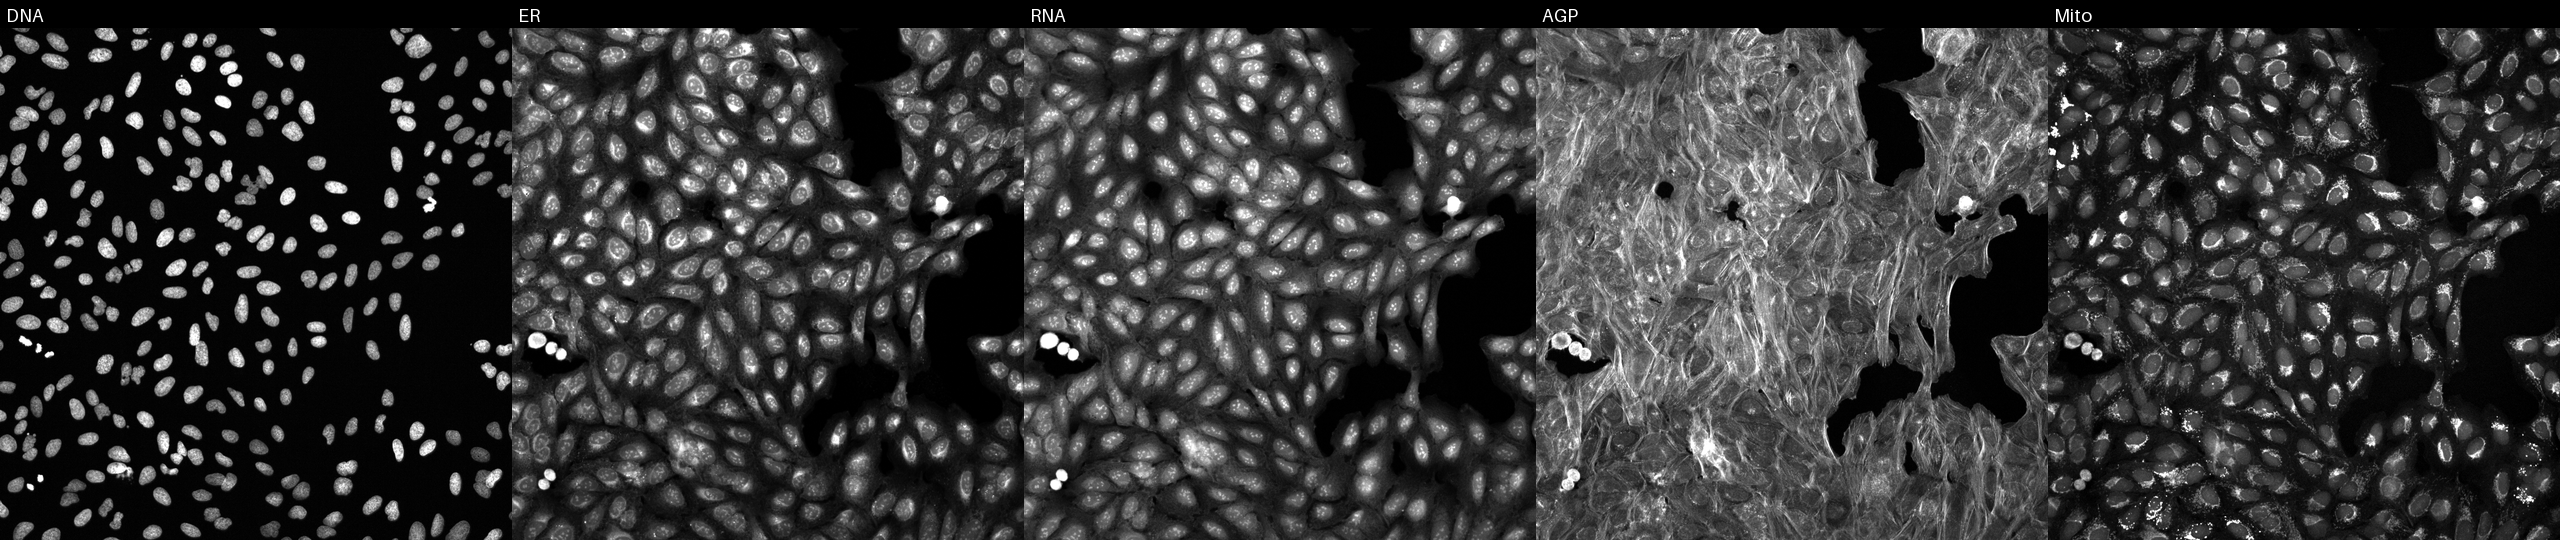
U2OS cells, Cell Painting assay, treated with aloxistatin (positive-control compound). From left to right: Hoechst 33342, concanavalin A, SYTO 14, phalloidin and WGA, MitoTracker. Each panel is percentile-stretched 16-bit fluorescence. Source 6, plate 110000293082, well M24.